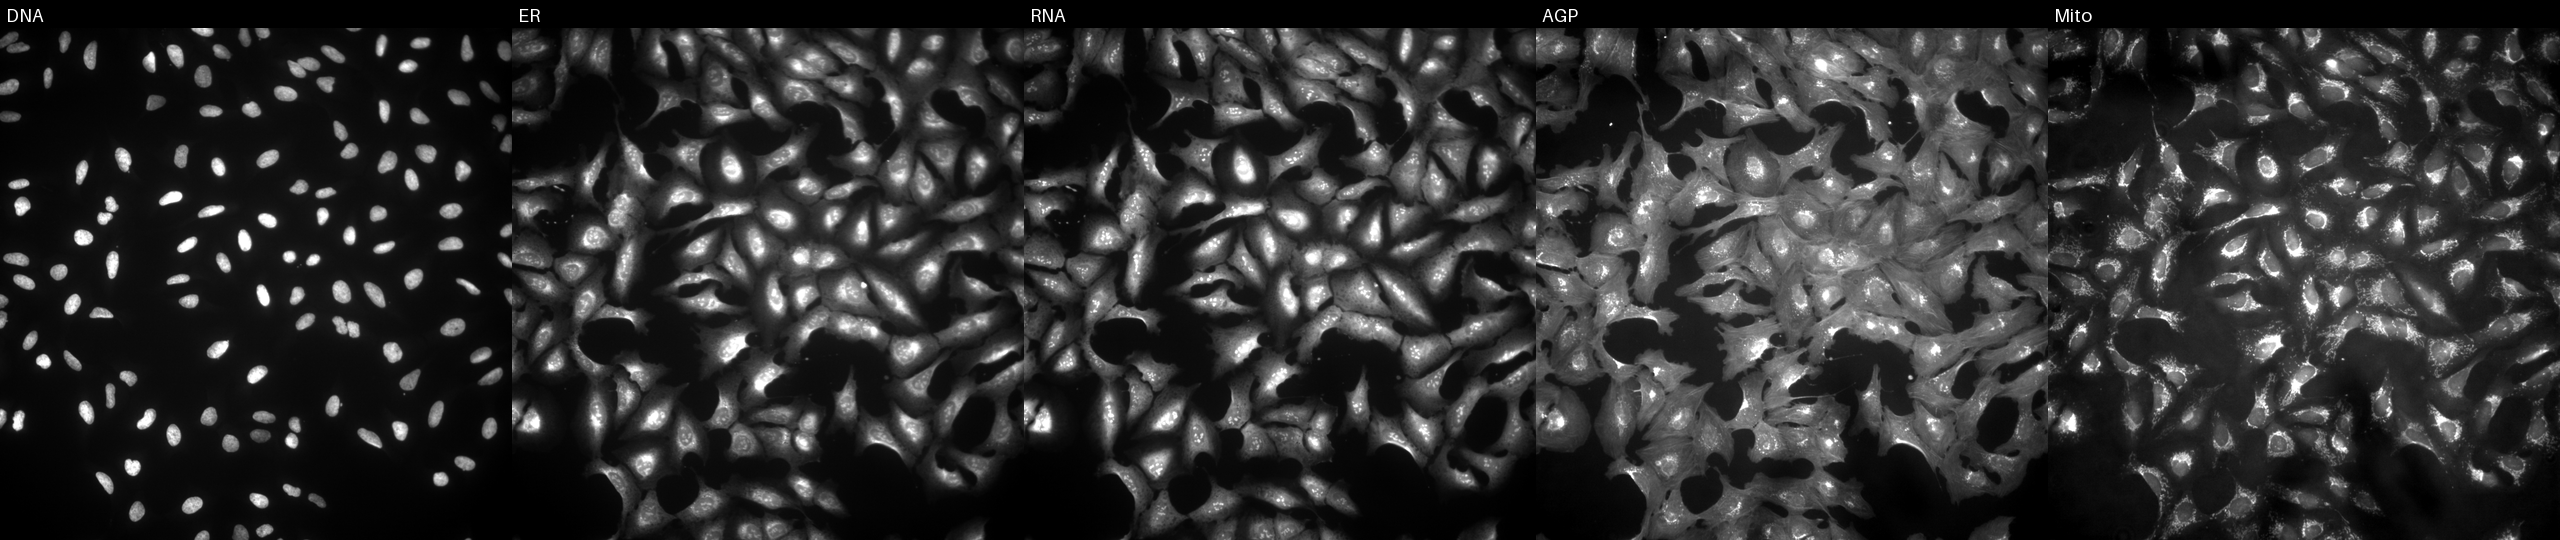
U2OS cells, Cell Painting assay, transduced with an ORF construct for ERCC2. From left to right: DNA, ER, RNA, AGP, and Mito. Each panel is percentile-stretched 16-bit fluorescence. Source 4, plate BR00123506, well C18.